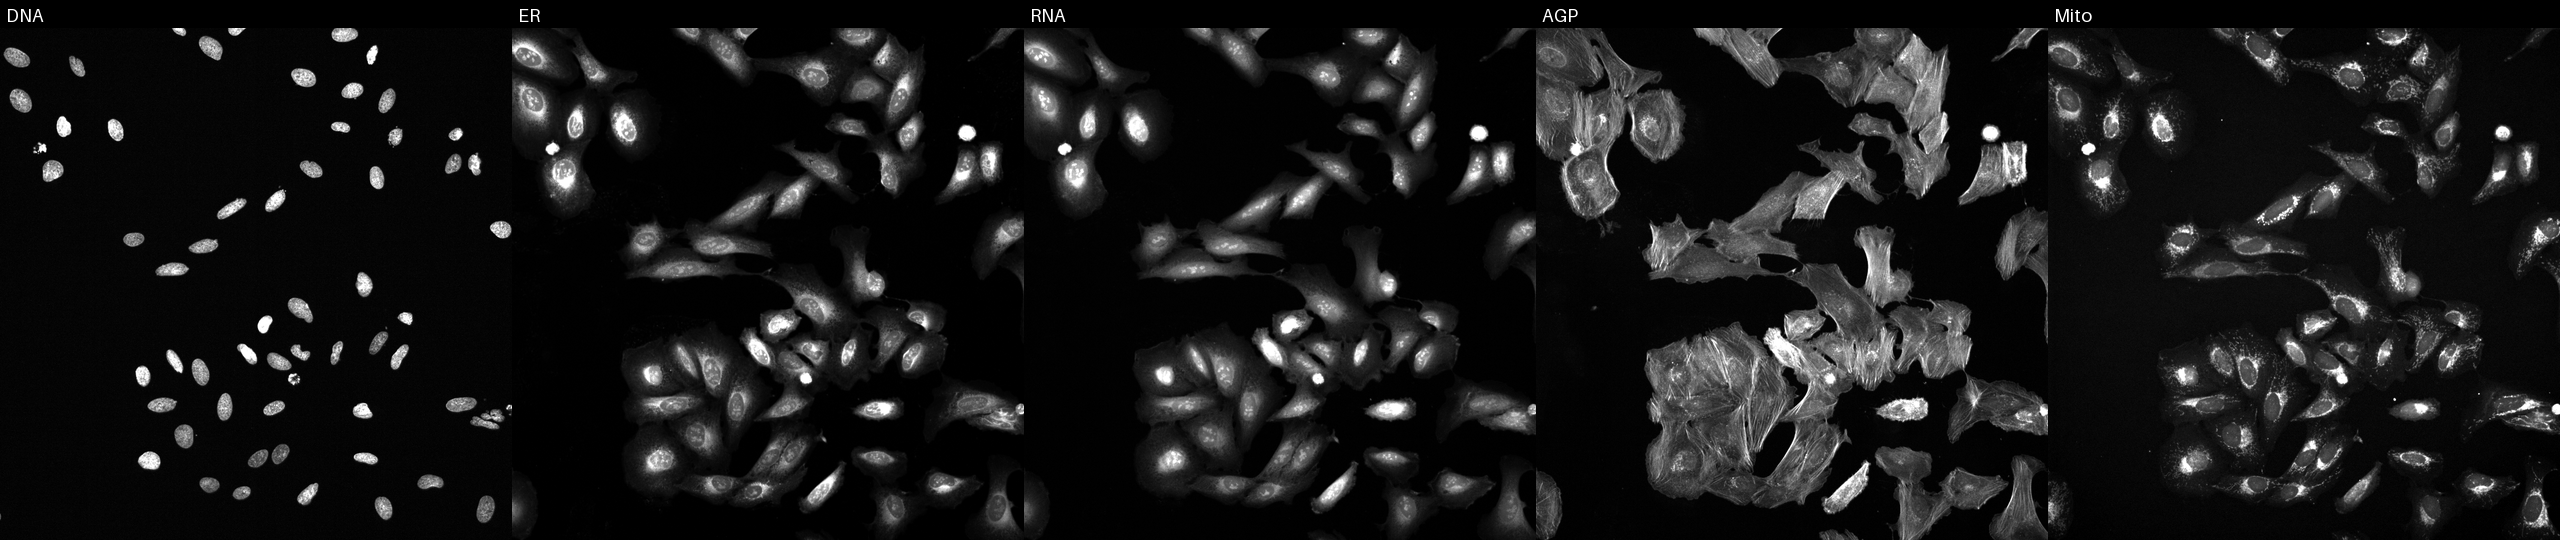
JUMP Cell Painting — TARGET2 plate. U2OS cells exposed to a small-molecule compound (InChIKey HUXYBQXJVXOMKX-UHFFFAOYSA-N) [SMILES: CC(C)CC(=O)N=c1[nH][nH]c2c1CN(C(=O)C1CCN(C)CC1)C2(C)C]. Panels show, left to right, Hoechst 33342, concanavalin A, SYTO 14, phalloidin and WGA, MitoTracker.